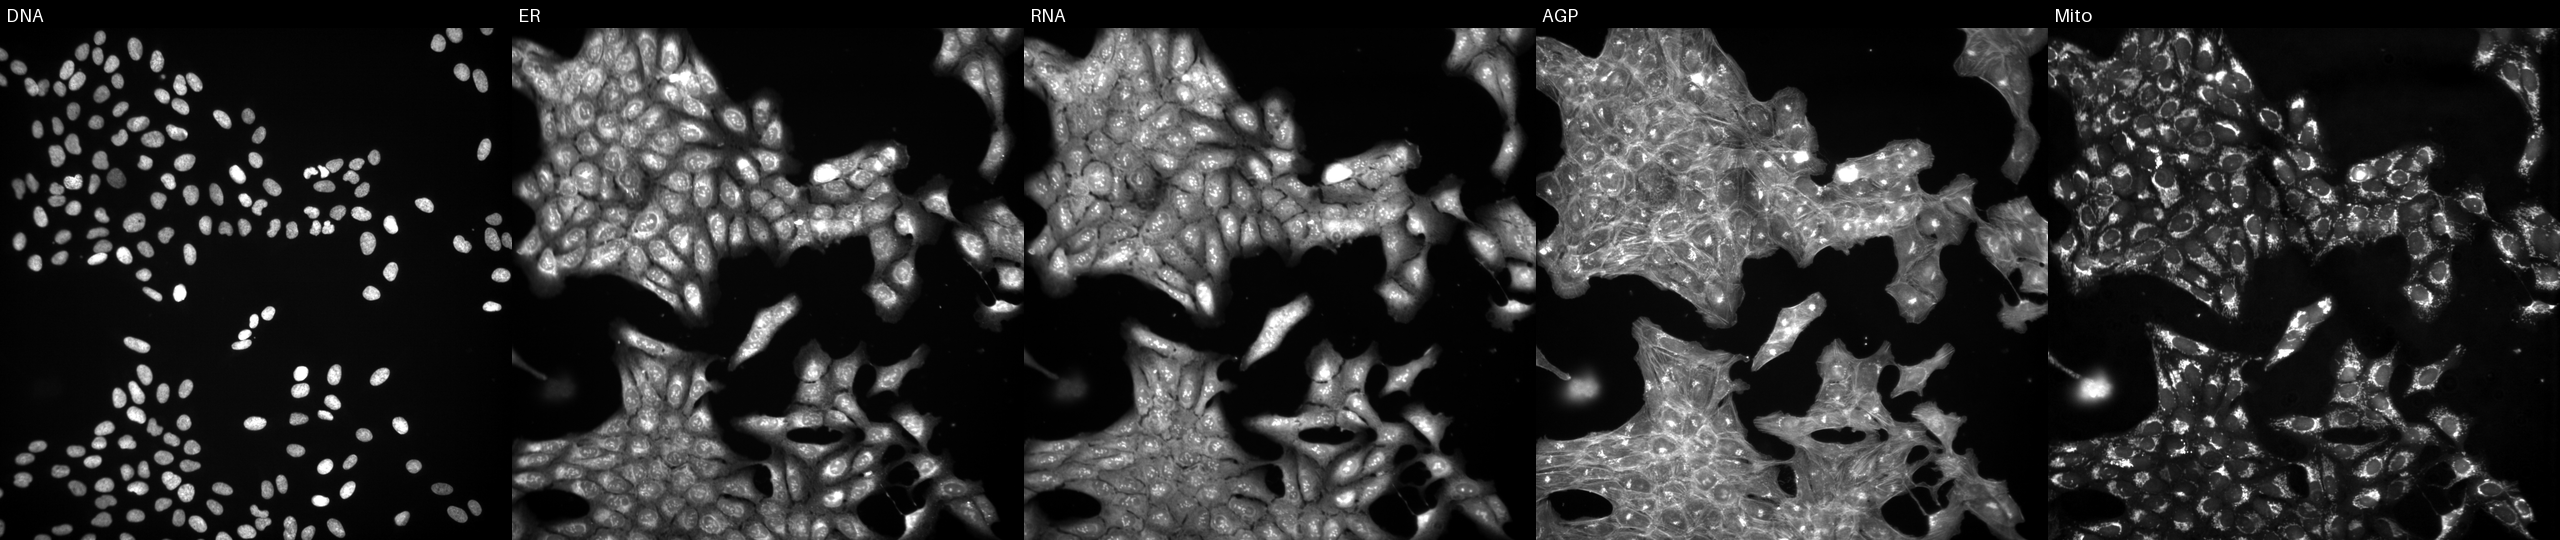
This image strip shows the five Cell Painting channels for a single field of U2OS cells exposed to a small-molecule compound (InChIKey IIQUYGWWHIHOCF-UHFFFAOYSA-N) (JUMP id JCP2022_035296). From left to right: Hoechst 33342, concanavalin A, SYTO 14, phalloidin and WGA, MitoTracker.